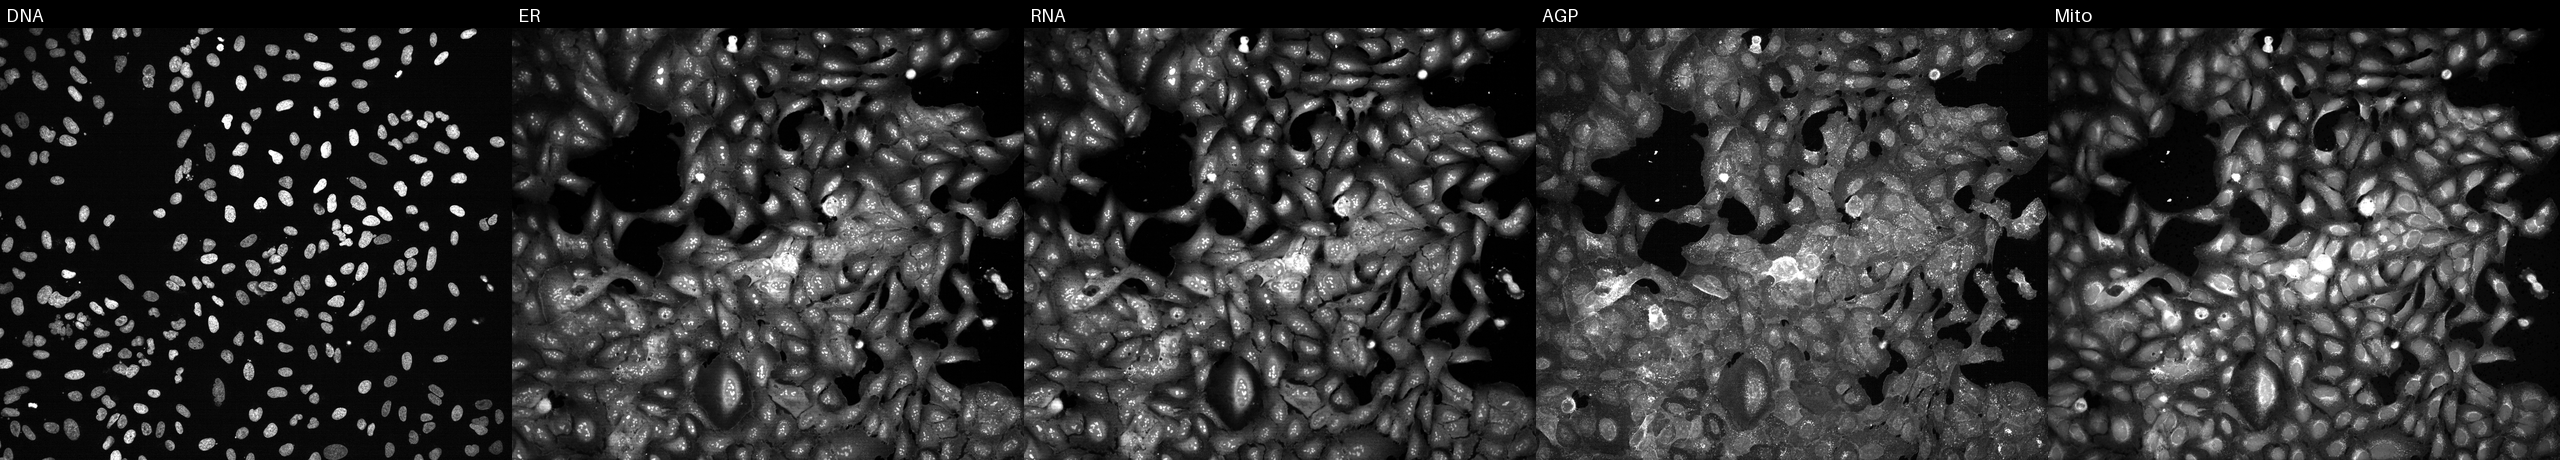
JUMP Cell Painting — CRISPR plate. U2OS cells with ITGA5 knocked out by CRISPR. From left to right: DNA, ER, RNA, AGP, and Mito.